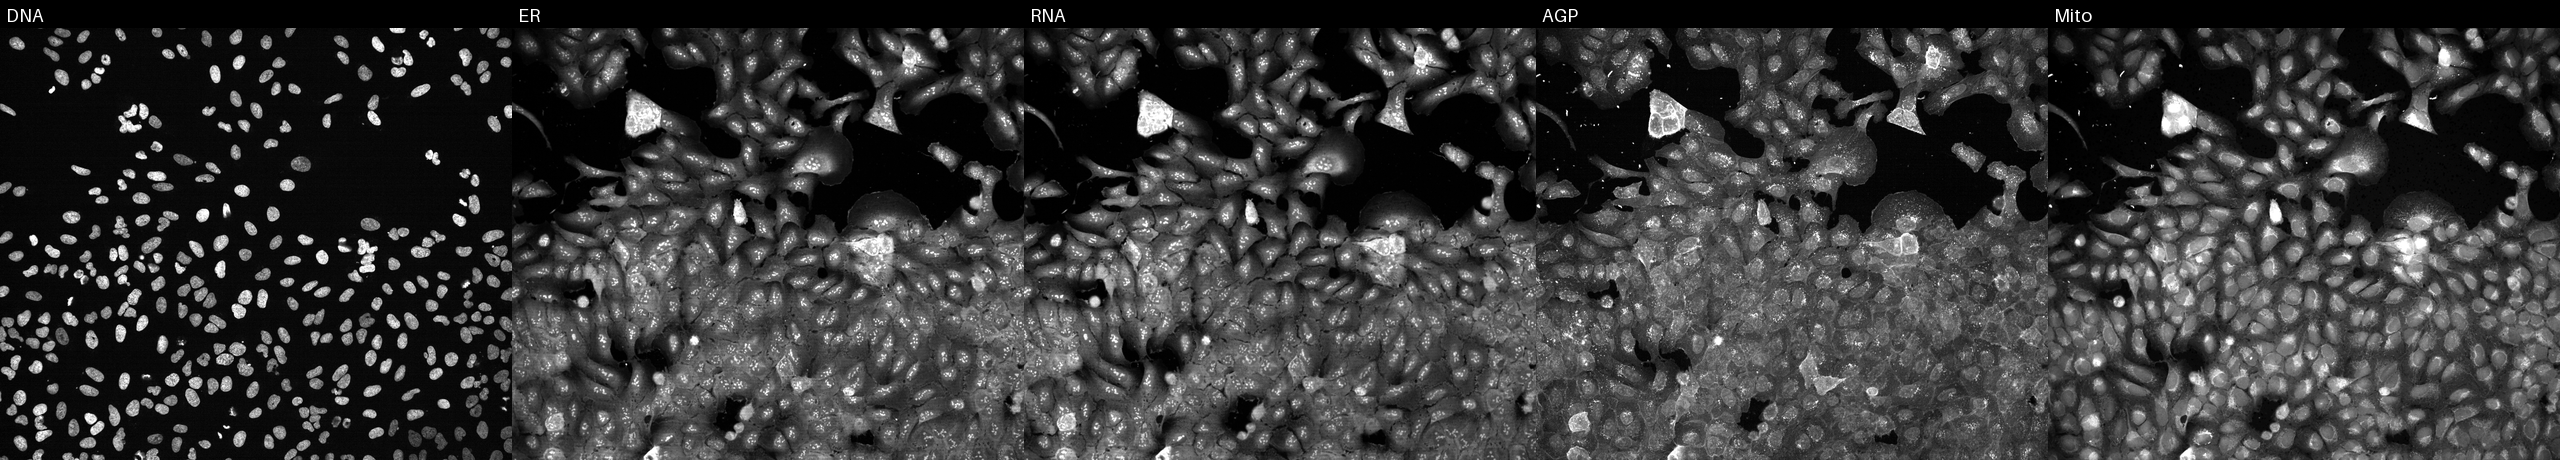
Five-channel Cell Painting image of U2OS cells with GAPDHS knocked out by CRISPR (JUMP id JCP2022_802610). Panels show, left to right, Hoechst 33342, concanavalin A, SYTO 14, phalloidin and WGA, MitoTracker. Source 13, plate CP-CC9-R1-02, well J12.